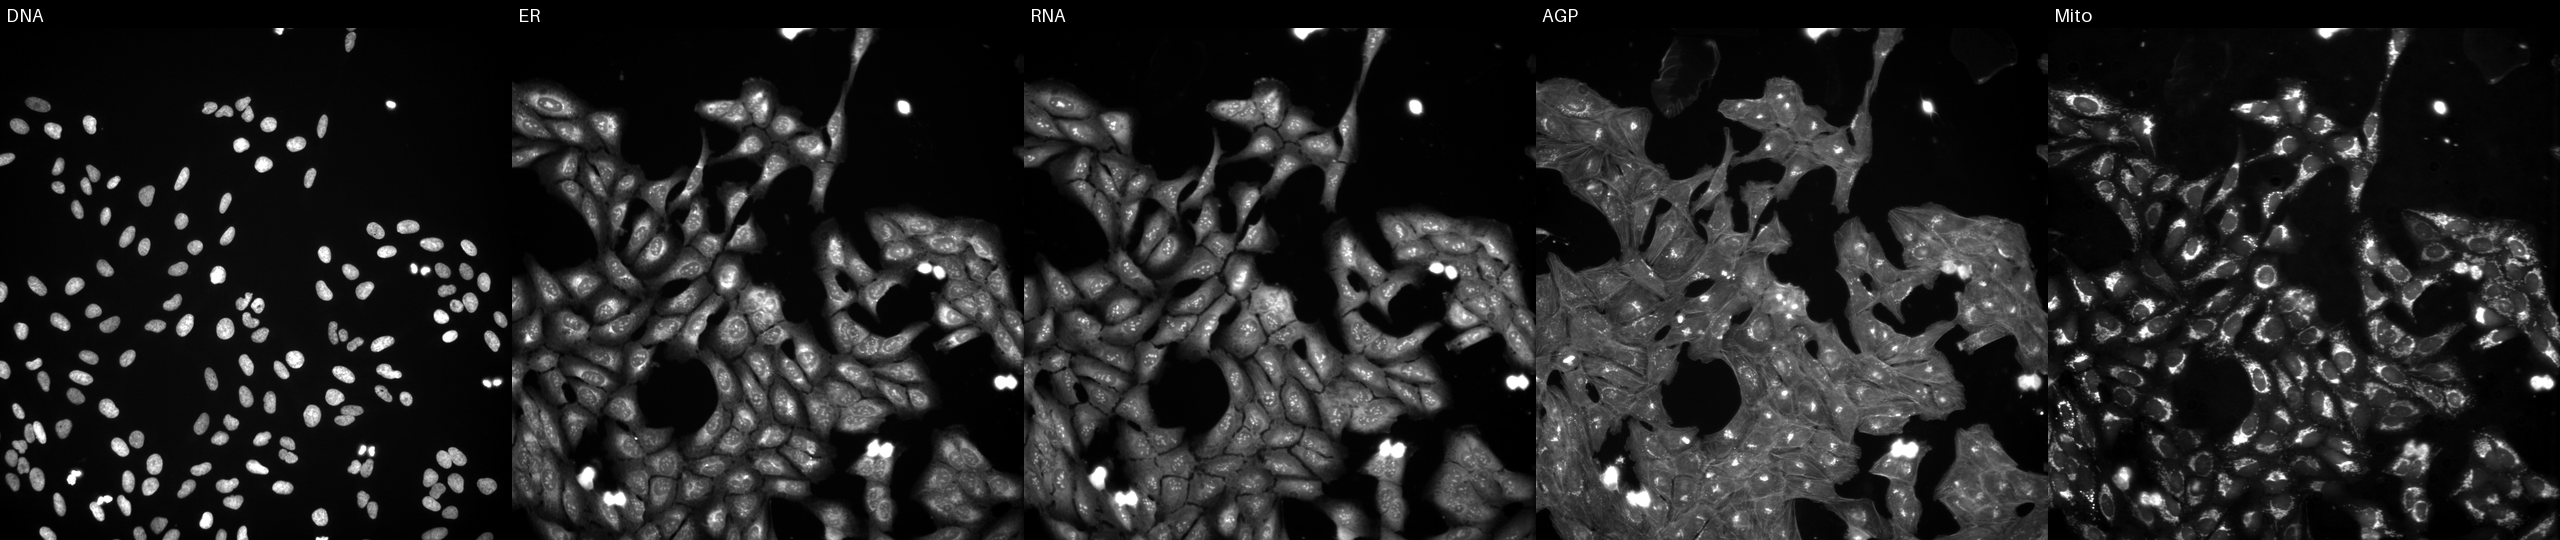
This image strip shows the five Cell Painting channels for a single field of U2OS cells exposed to DMSO alone as a negative control. Panels show, left to right, Hoechst 33342, concanavalin A, SYTO 14, phalloidin and WGA, MitoTracker.